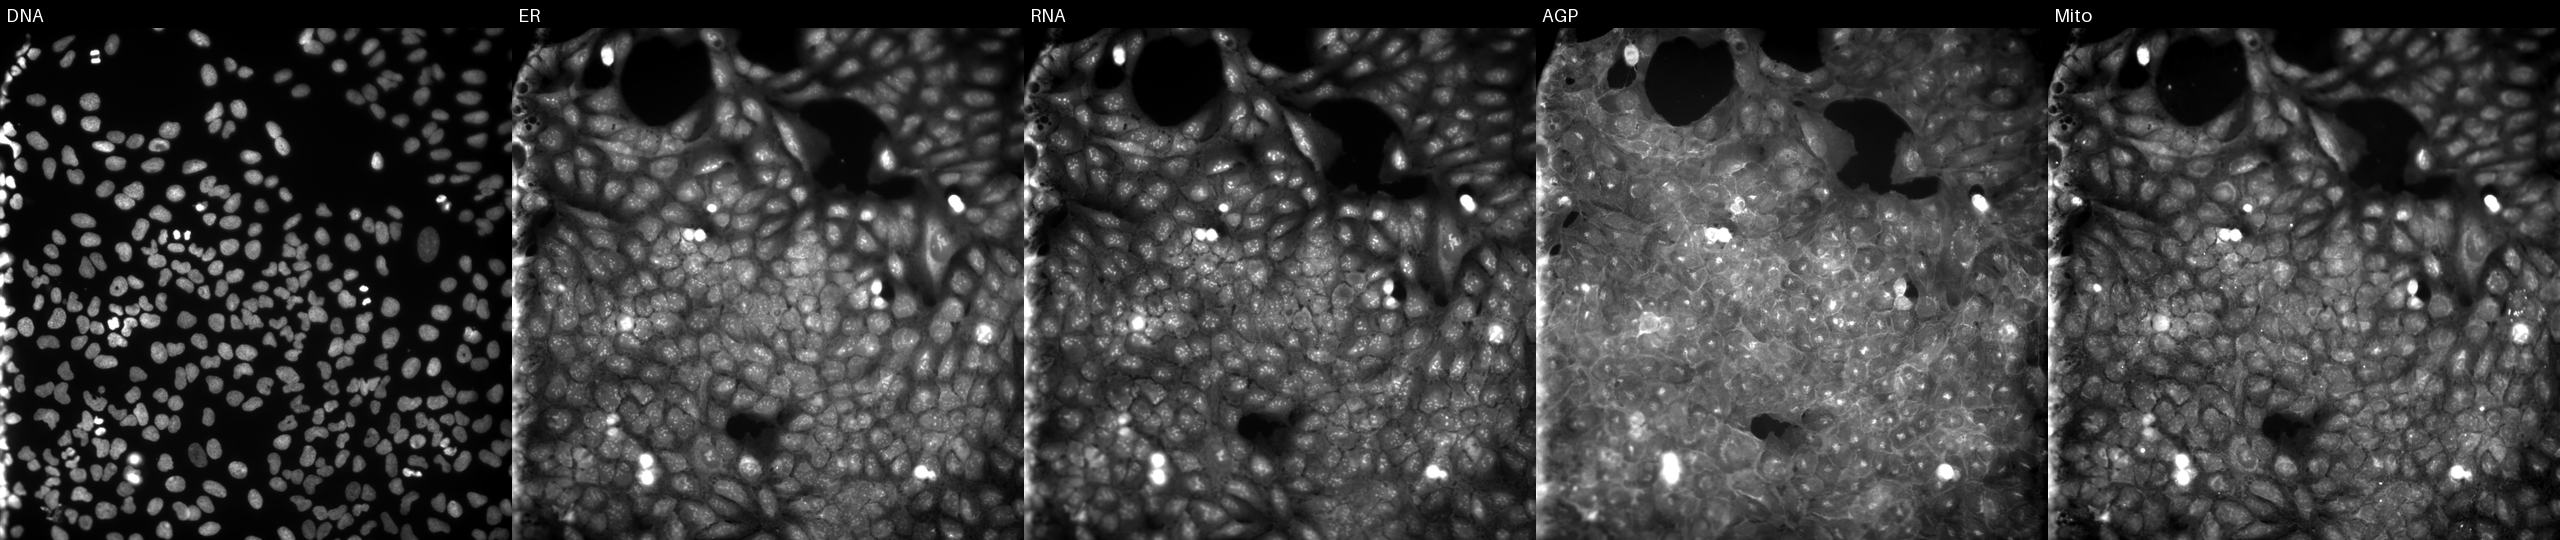
This image strip shows the five Cell Painting channels for a single field of U2OS cells exposed to a small-molecule compound (InChIKey GTBALORBKZQQKY-UHFFFAOYSA-N) [SMILES: Cc1cccc(C(=O)NC(=S)N2CCN(c3ccc([N+](=O)[O-])cc3)CC2)c1]. Channels (left→right): DNA (nuclei); ER (endoplasmic reticulum); RNA (nucleoli and cytoplasmic RNA); AGP (actin cytoskeleton, Golgi, and plasma membrane); Mito (mitochondria). Source 9, plate GR00003382, well AC04.